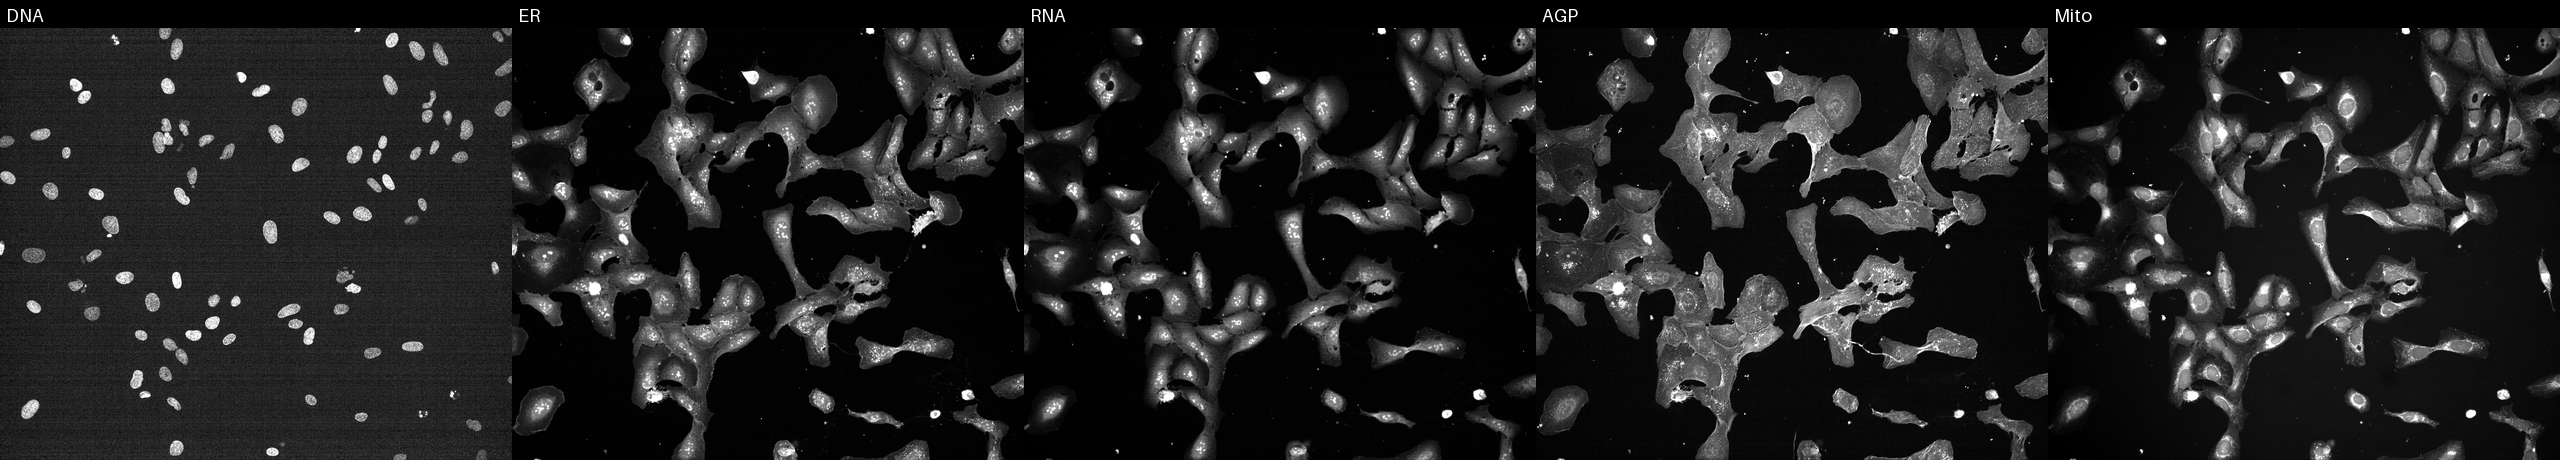
JUMP Cell Painting — TARGET2 plate. U2OS cells exposed to a small-molecule compound (InChIKey HUXYBQXJVXOMKX-UHFFFAOYSA-N) (JUMP id JCP2022_032771). The five panels, left to right, show Hoechst 33342, concanavalin A, SYTO 14, phalloidin and WGA, MitoTracker.